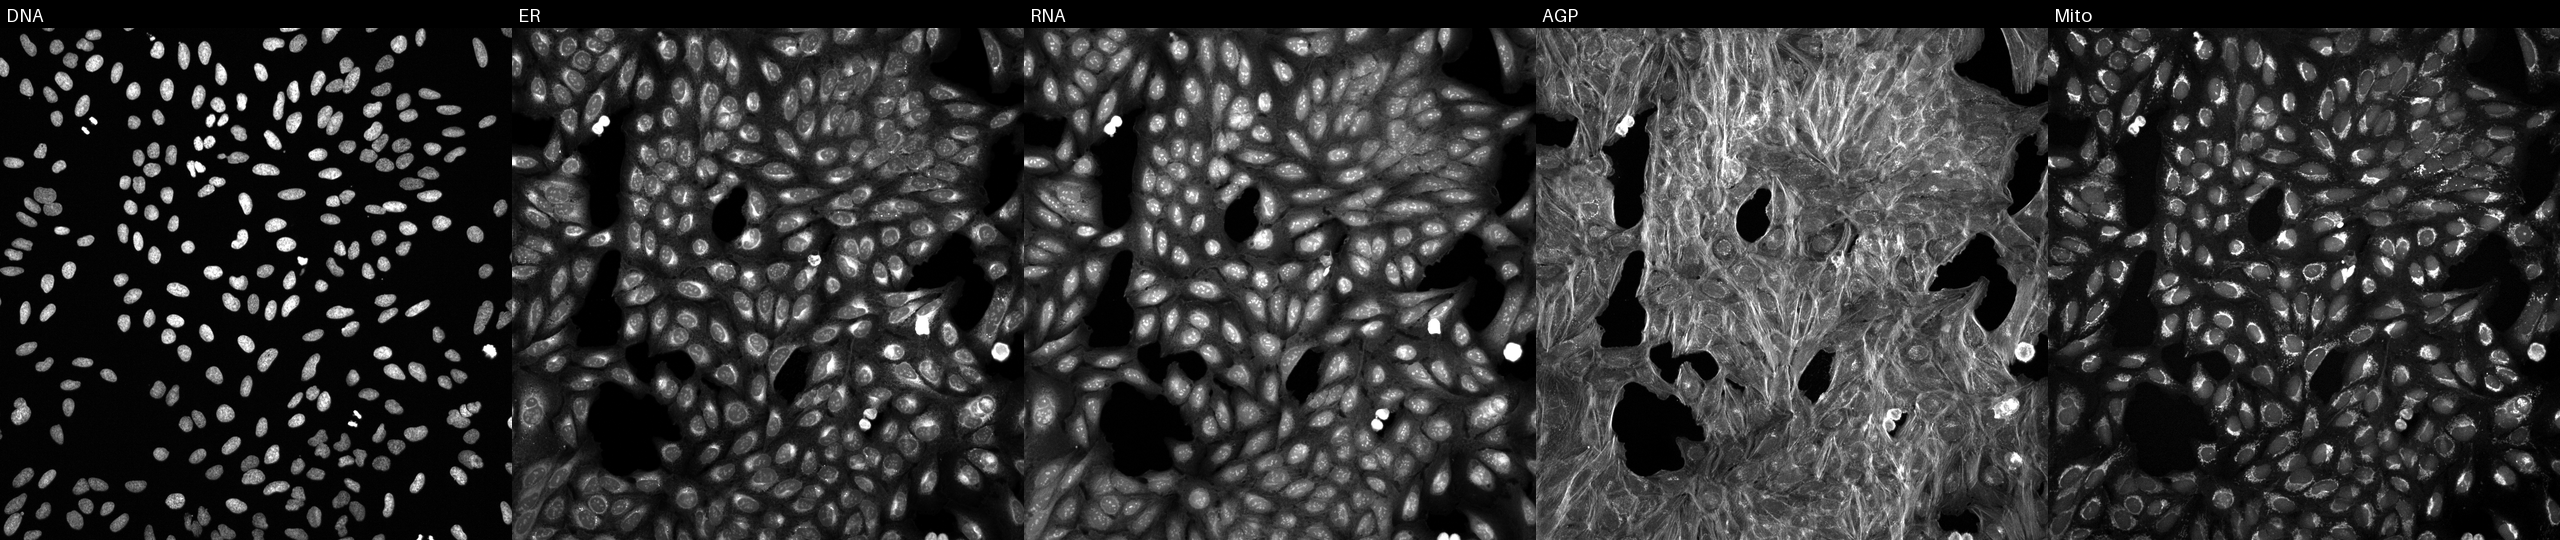
Five-channel Cell Painting image of U2OS cells treated with a small-molecule compound (InChIKey VBLHXYCFXBLZLD-UHFFFAOYSA-N). Panels show, left to right, DNA (nuclei); ER (endoplasmic reticulum); RNA (nucleoli and cytoplasmic RNA); AGP (actin cytoskeleton, Golgi, and plasma membrane); Mito (mitochondria).